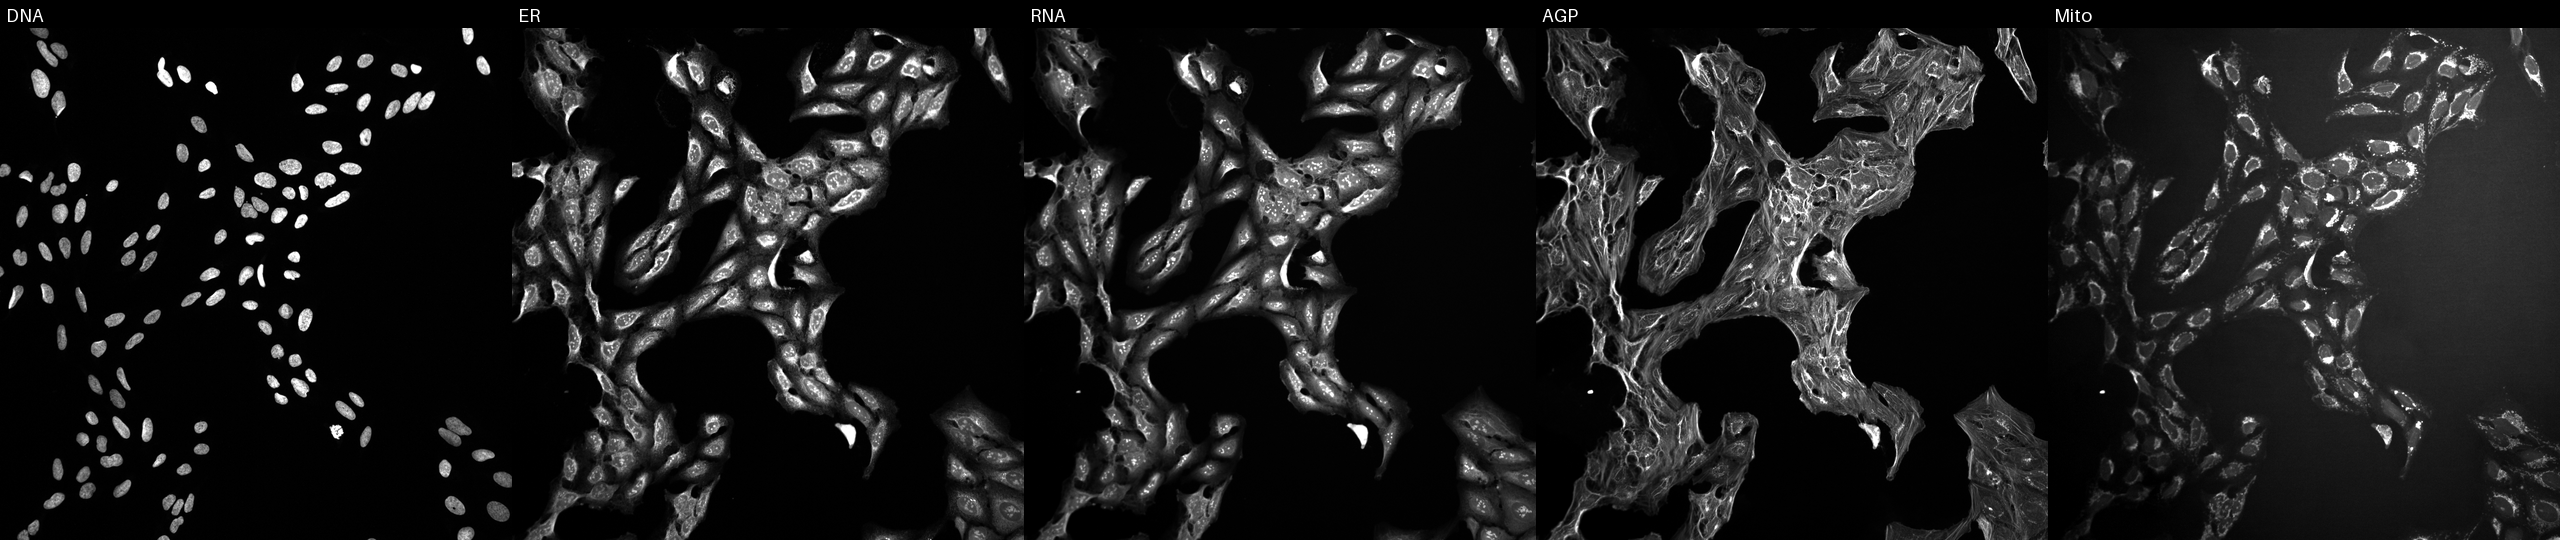
This image strip shows the five Cell Painting channels for a single field of U2OS cells exposed to a small-molecule compound. From left to right: DNA, ER, RNA, AGP, and Mito. Source 10, plate Dest210727-153003, well C20.